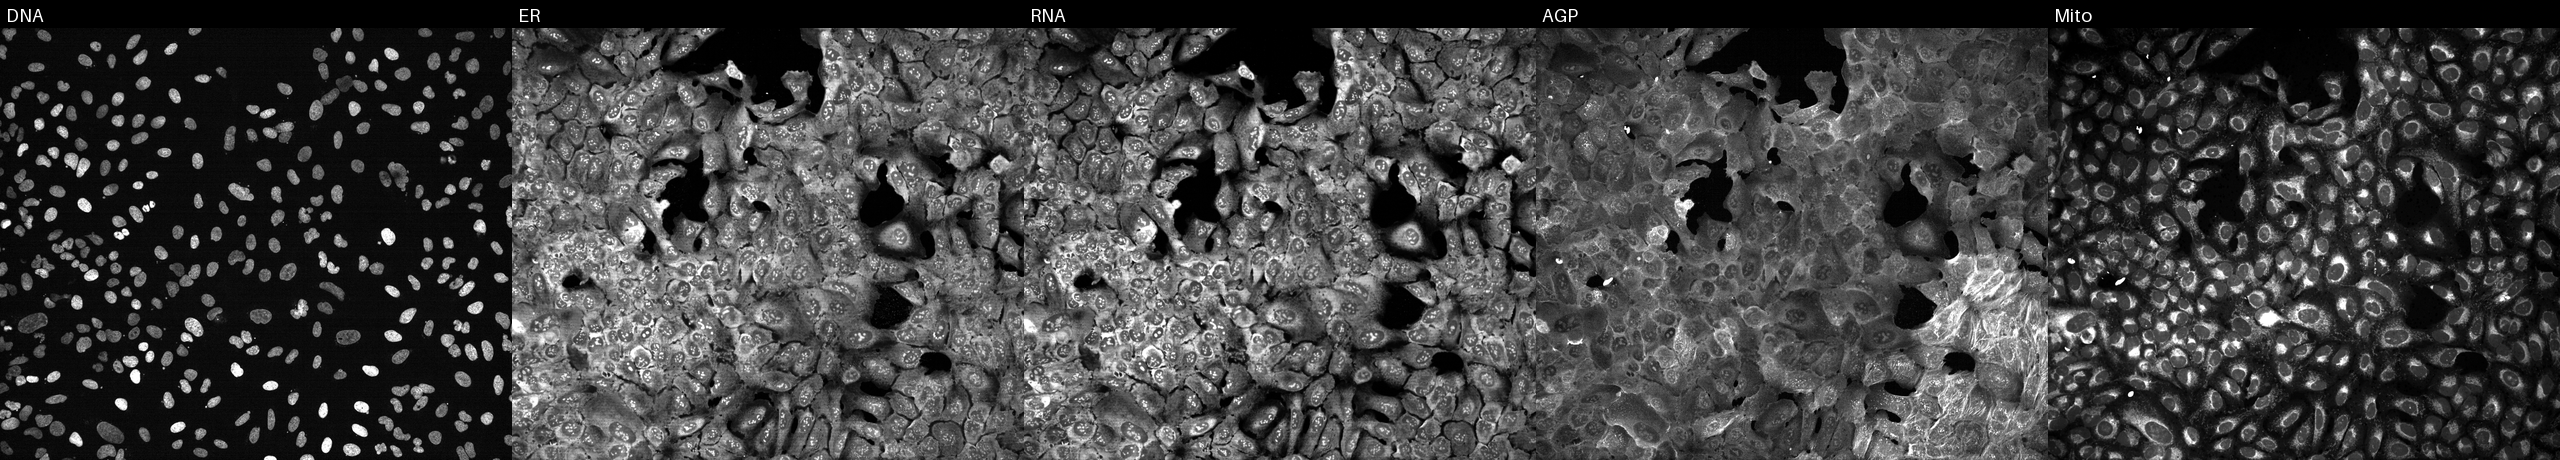
JUMP Cell Painting — CRISPR plate. U2OS cells CRISPR-edited to disrupt GNPNAT1. Channels (left→right): Hoechst 33342, concanavalin A, SYTO 14, phalloidin and WGA, MitoTracker. Source 13, plate CP-CC9-R2-01, well E18.